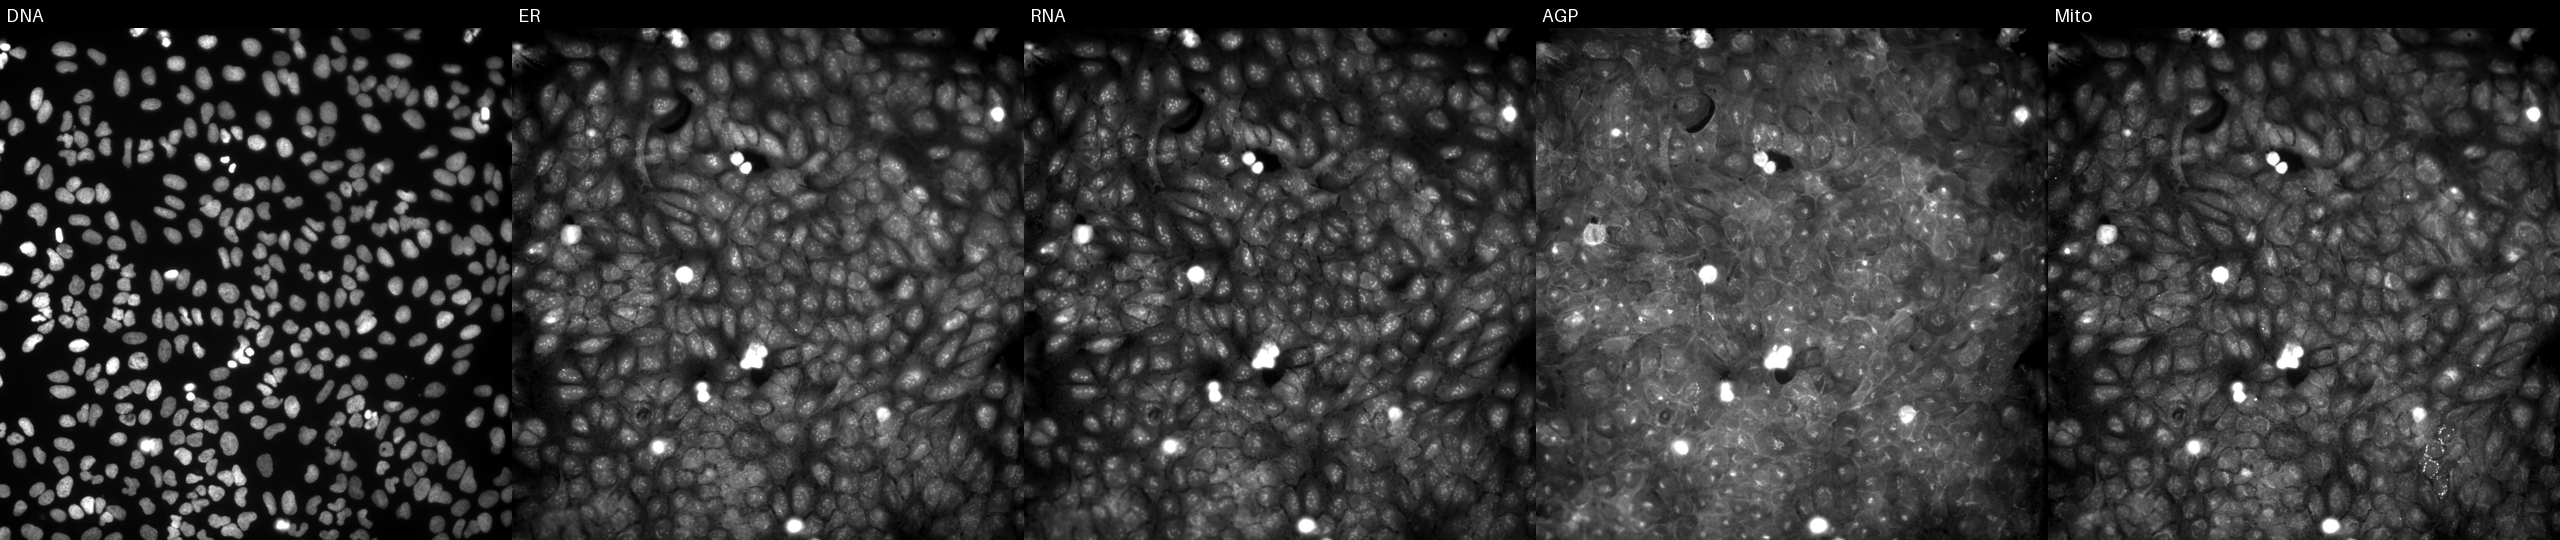
High-content fluorescence microscopy (Cell Painting). Cell line: U2OS. Perturbation: treated with a small-molecule compound (JUMP id JCP2022_041329). From left to right: DNA (nuclei); ER (endoplasmic reticulum); RNA (nucleoli and cytoplasmic RNA); AGP (actin cytoskeleton, Golgi, and plasma membrane); Mito (mitochondria).